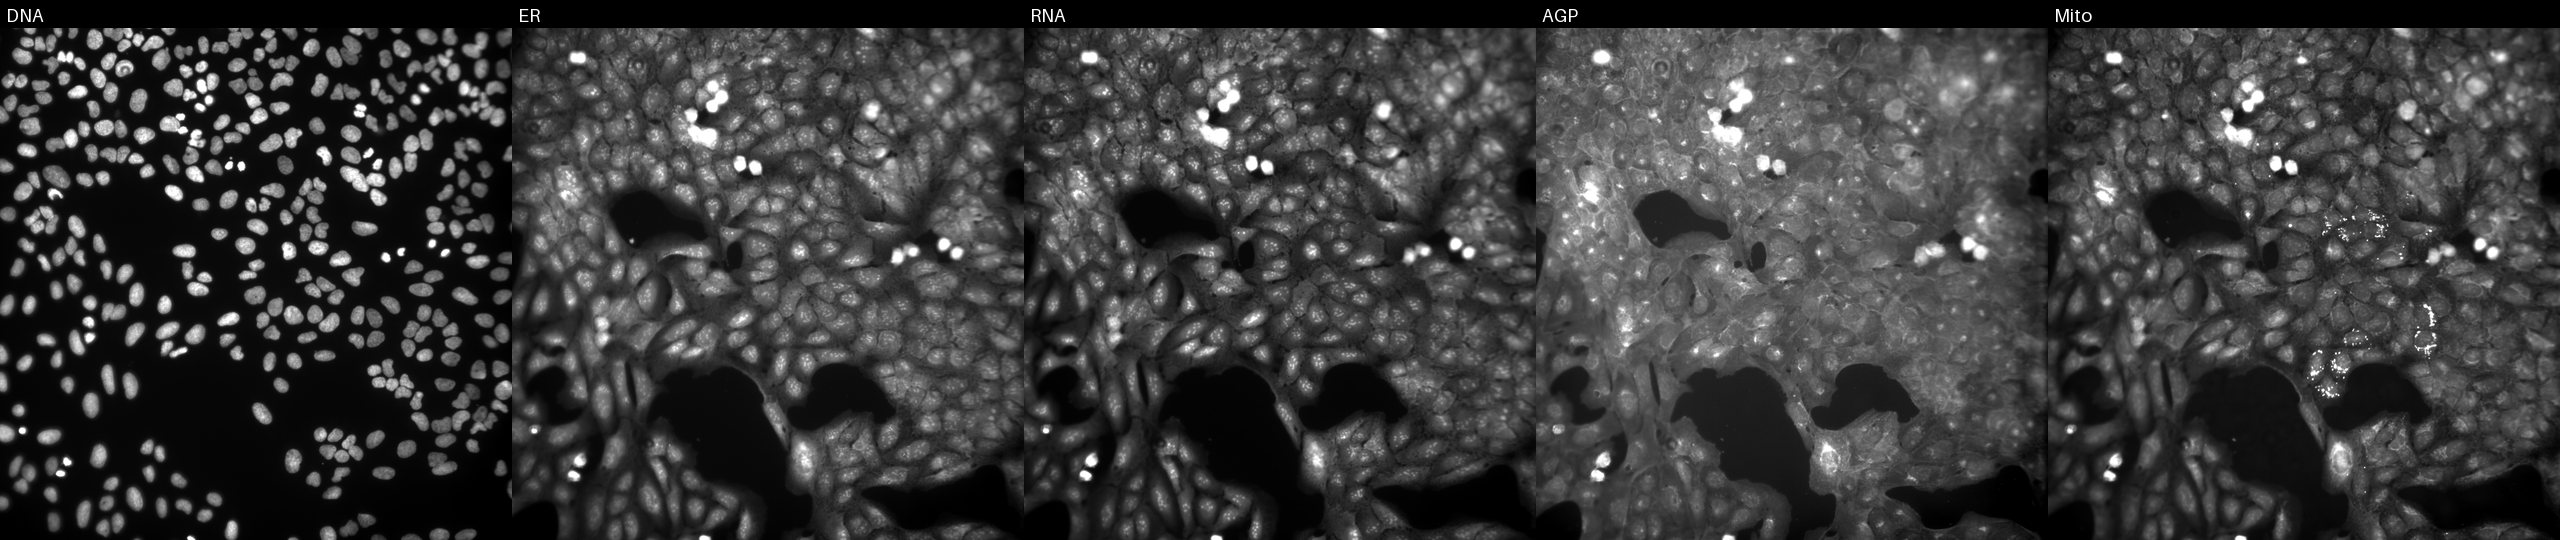
This image strip shows the five Cell Painting channels for a single field of U2OS cells exposed to a small-molecule compound. The five panels, left to right, show DNA (nuclei); ER (endoplasmic reticulum); RNA (nucleoli and cytoplasmic RNA); AGP (actin cytoskeleton, Golgi, and plasma membrane); Mito (mitochondria). Source 9, plate GR00003382, well F46.